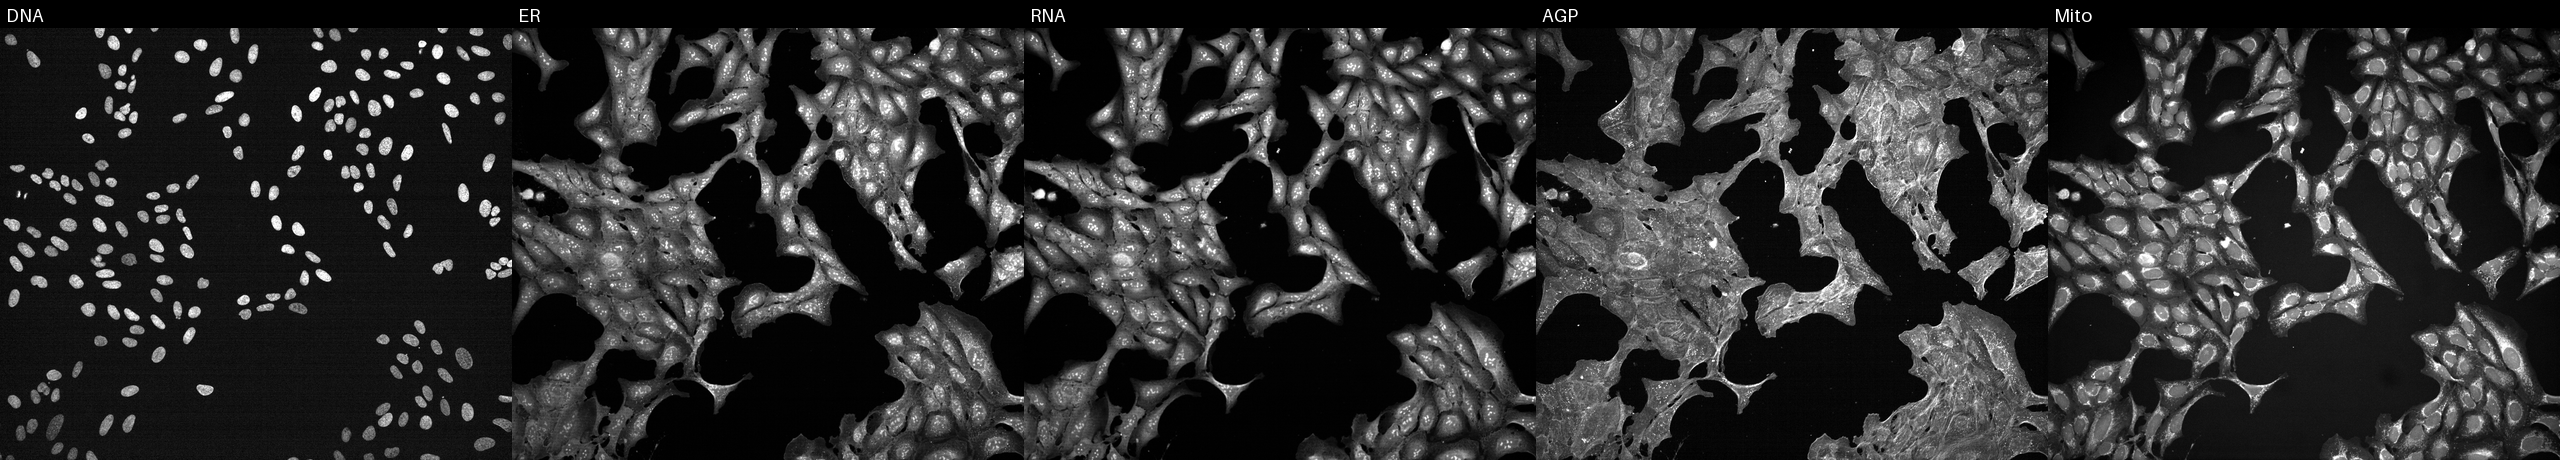
High-content fluorescence microscopy (Cell Painting). Cell line: U2OS. Perturbation: perturbed with a small-molecule compound (InChIKey ZIUDADZJCKGWKR-UHFFFAOYSA-N) (JUMP id JCP2022_113600). Panels show, left to right, DNA (nuclei); ER (endoplasmic reticulum); RNA (nucleoli and cytoplasmic RNA); AGP (actin cytoskeleton, Golgi, and plasma membrane); Mito (mitochondria). Source 7, plate CP2-SC1-25, well A24.